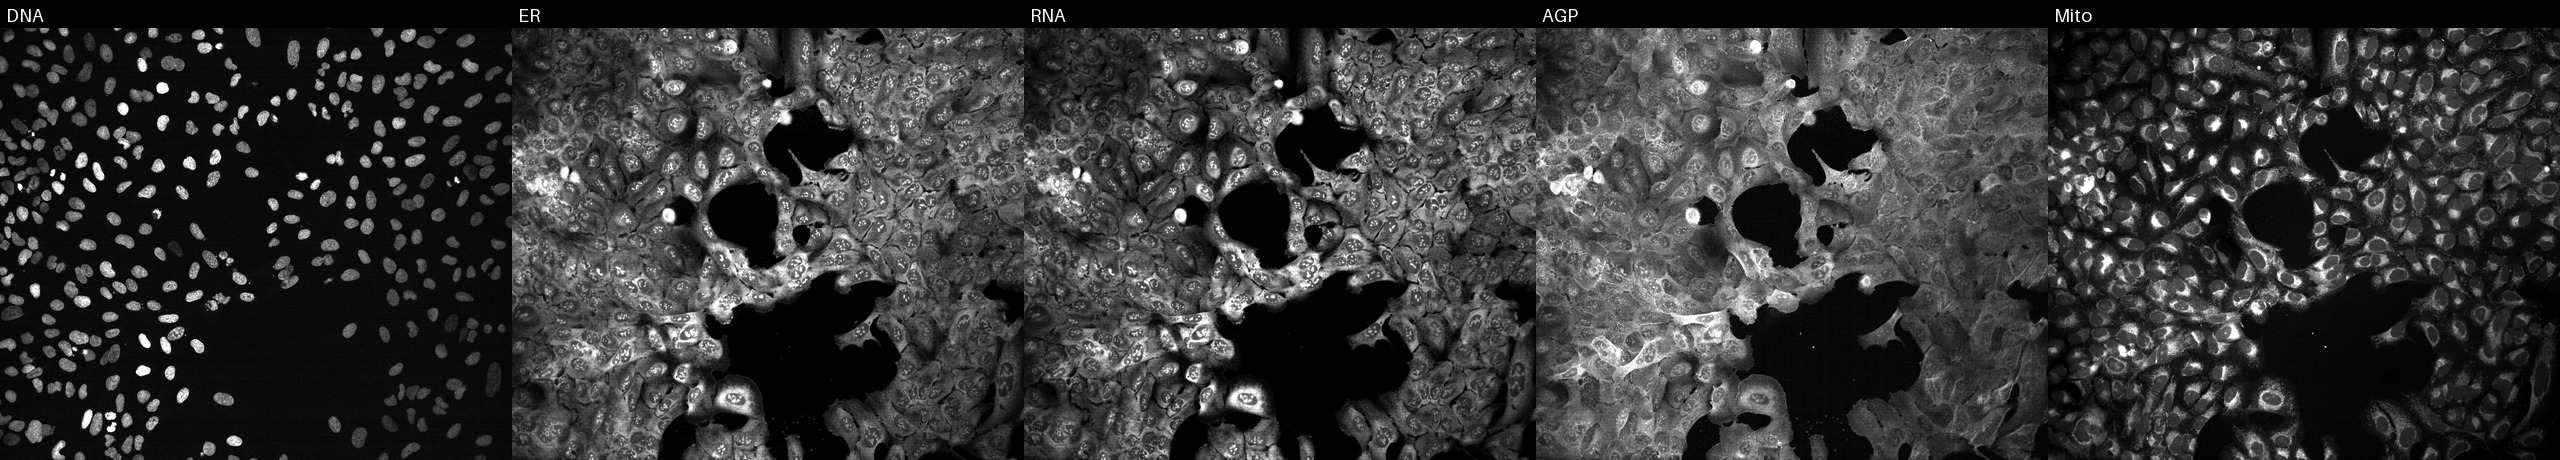
High-content fluorescence microscopy (Cell Painting). Cell line: U2OS. Perturbation: CRISPR-edited to disrupt TROAP. From left to right: DNA (nuclei); ER (endoplasmic reticulum); RNA (nucleoli and cytoplasmic RNA); AGP (actin cytoskeleton, Golgi, and plasma membrane); Mito (mitochondria). Source 13, plate CP-CC9-R3-02, well M22.